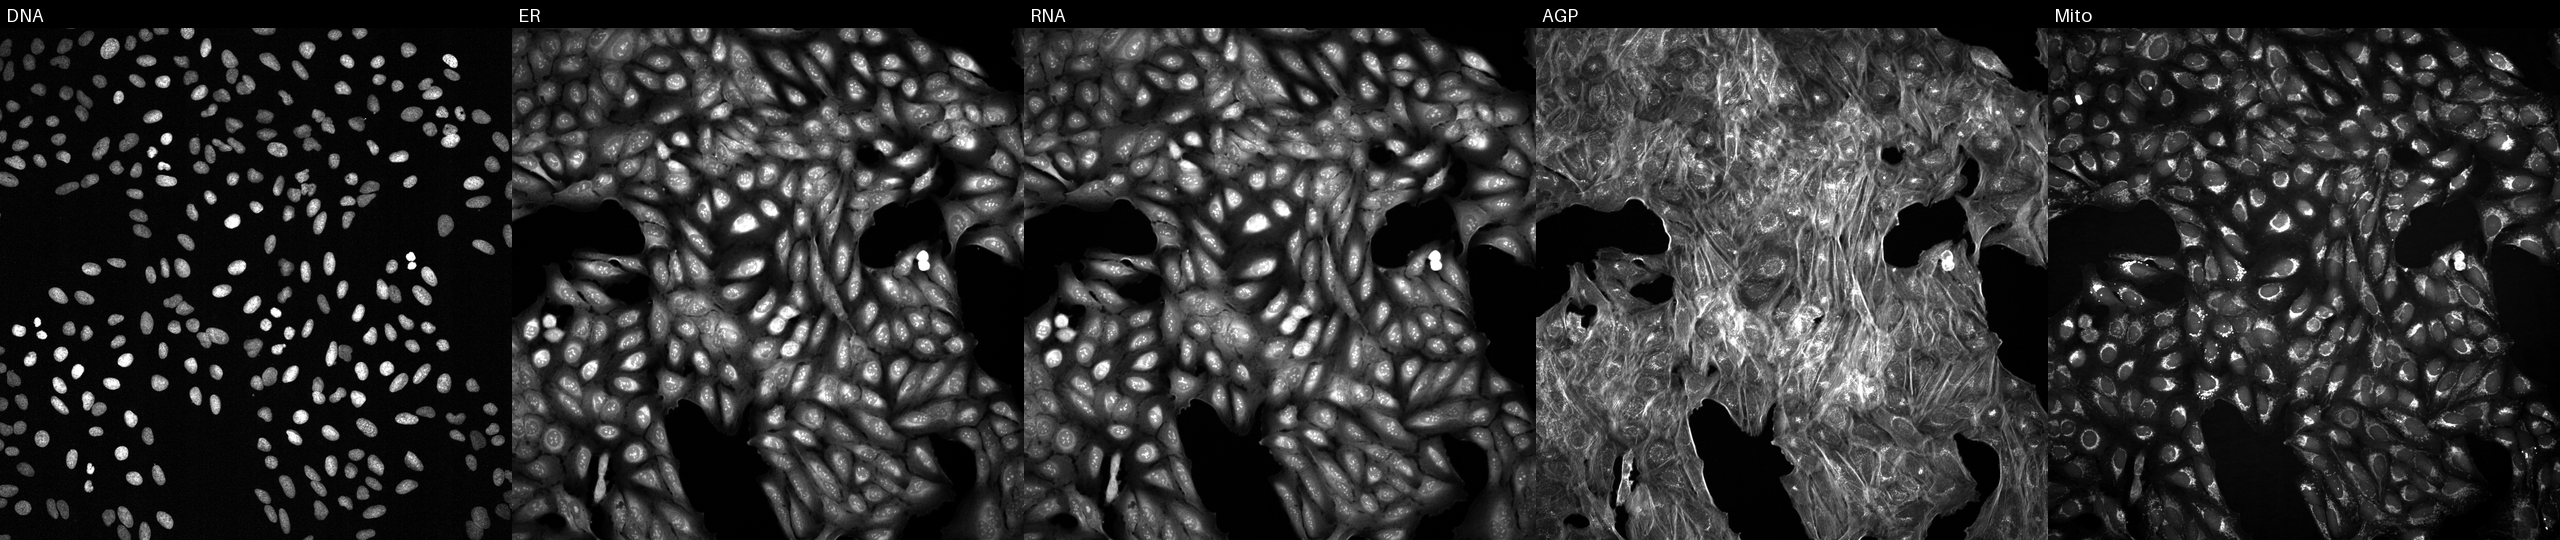
JUMP Cell Painting — COMPOUND plate. U2OS cells exposed to a small-molecule compound (InChIKey BAOVYPNHRHSNEZ-UHFFFAOYSA-N). Channels (left→right): DNA (nuclei); ER (endoplasmic reticulum); RNA (nucleoli and cytoplasmic RNA); AGP (actin cytoskeleton, Golgi, and plasma membrane); Mito (mitochondria).